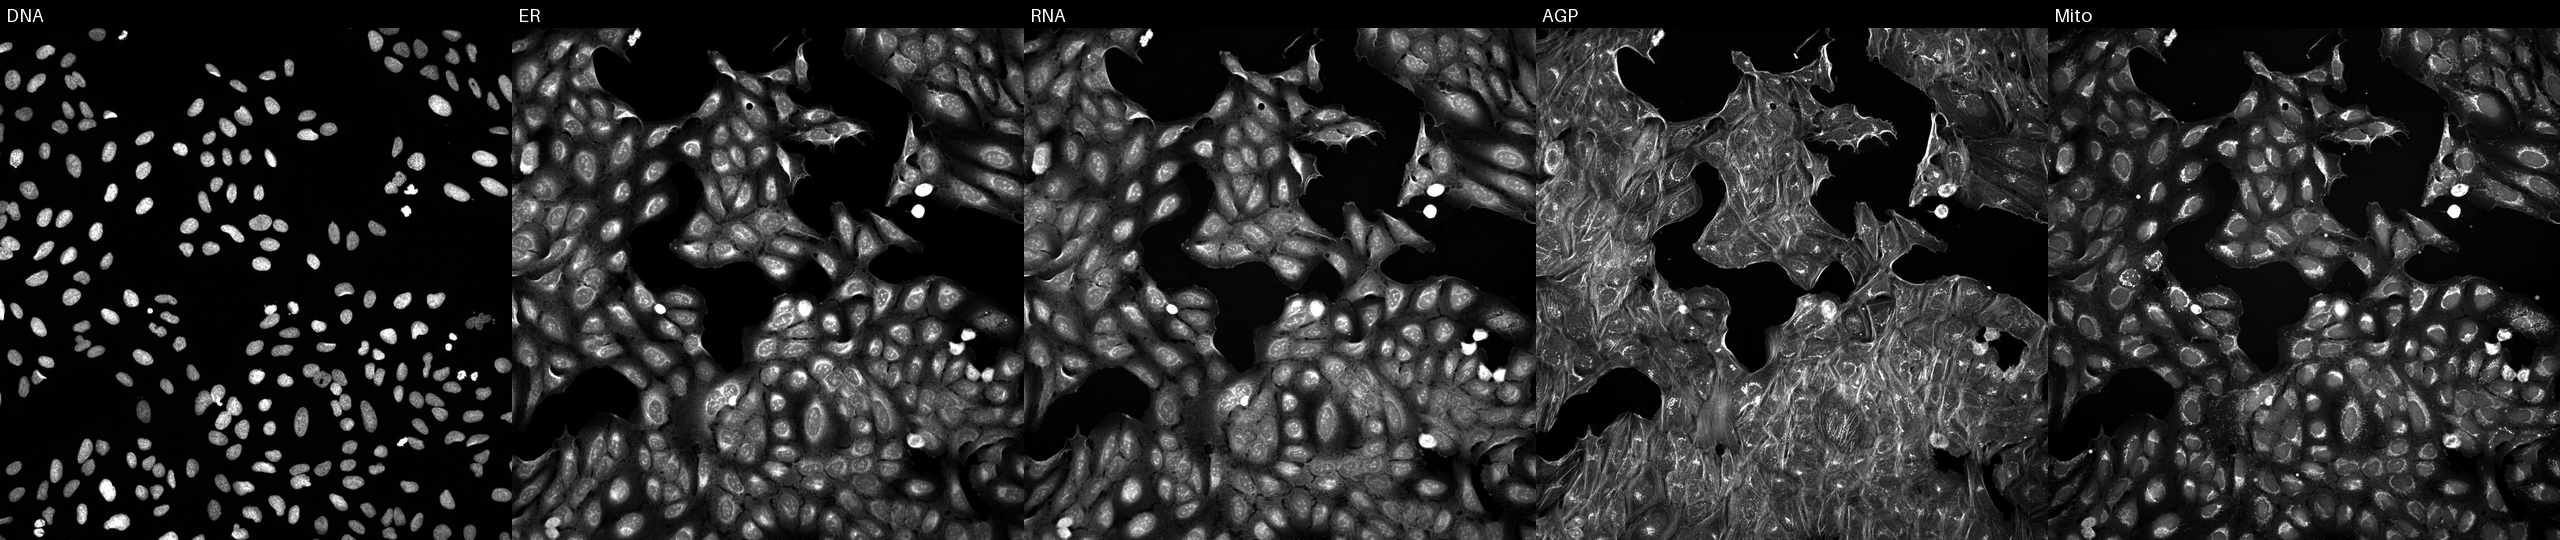
High-content fluorescence microscopy (Cell Painting). Cell line: U2OS. Perturbation: treated with a small-molecule compound. From left to right: DNA (nuclei); ER (endoplasmic reticulum); RNA (nucleoli and cytoplasmic RNA); AGP (actin cytoskeleton, Golgi, and plasma membrane); Mito (mitochondria).